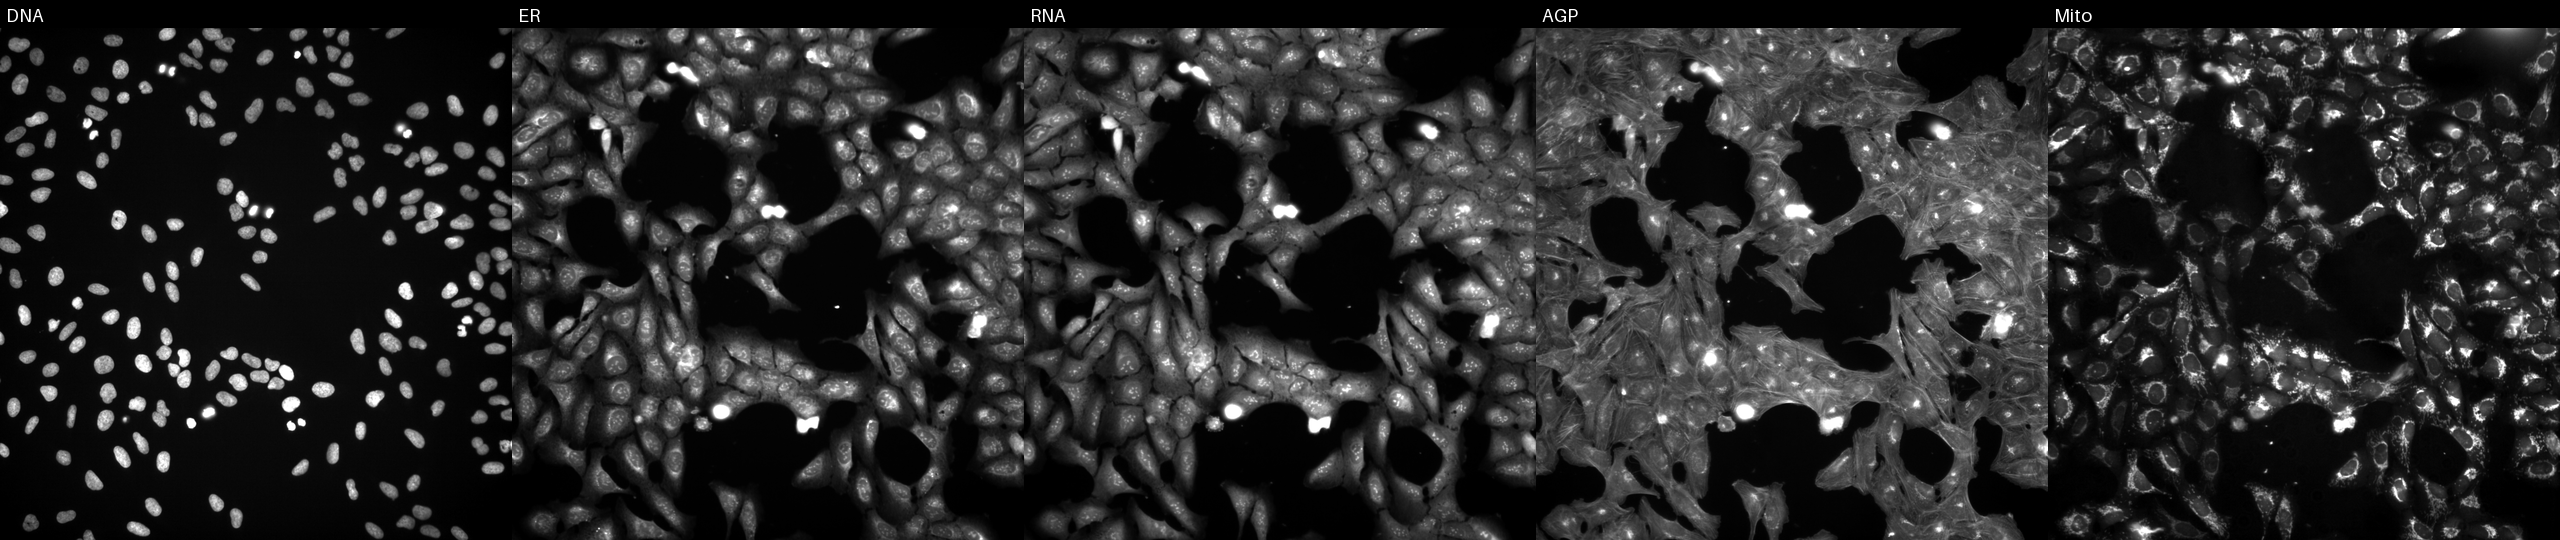
JUMP Cell Painting — TARGET2 plate. U2OS cells exposed to DMSO alone as a negative control. Panels show, left to right, DNA (nuclei); ER (endoplasmic reticulum); RNA (nucleoli and cytoplasmic RNA); AGP (actin cytoskeleton, Golgi, and plasma membrane); Mito (mitochondria). Source 3, plate JCPQC053, well G03.